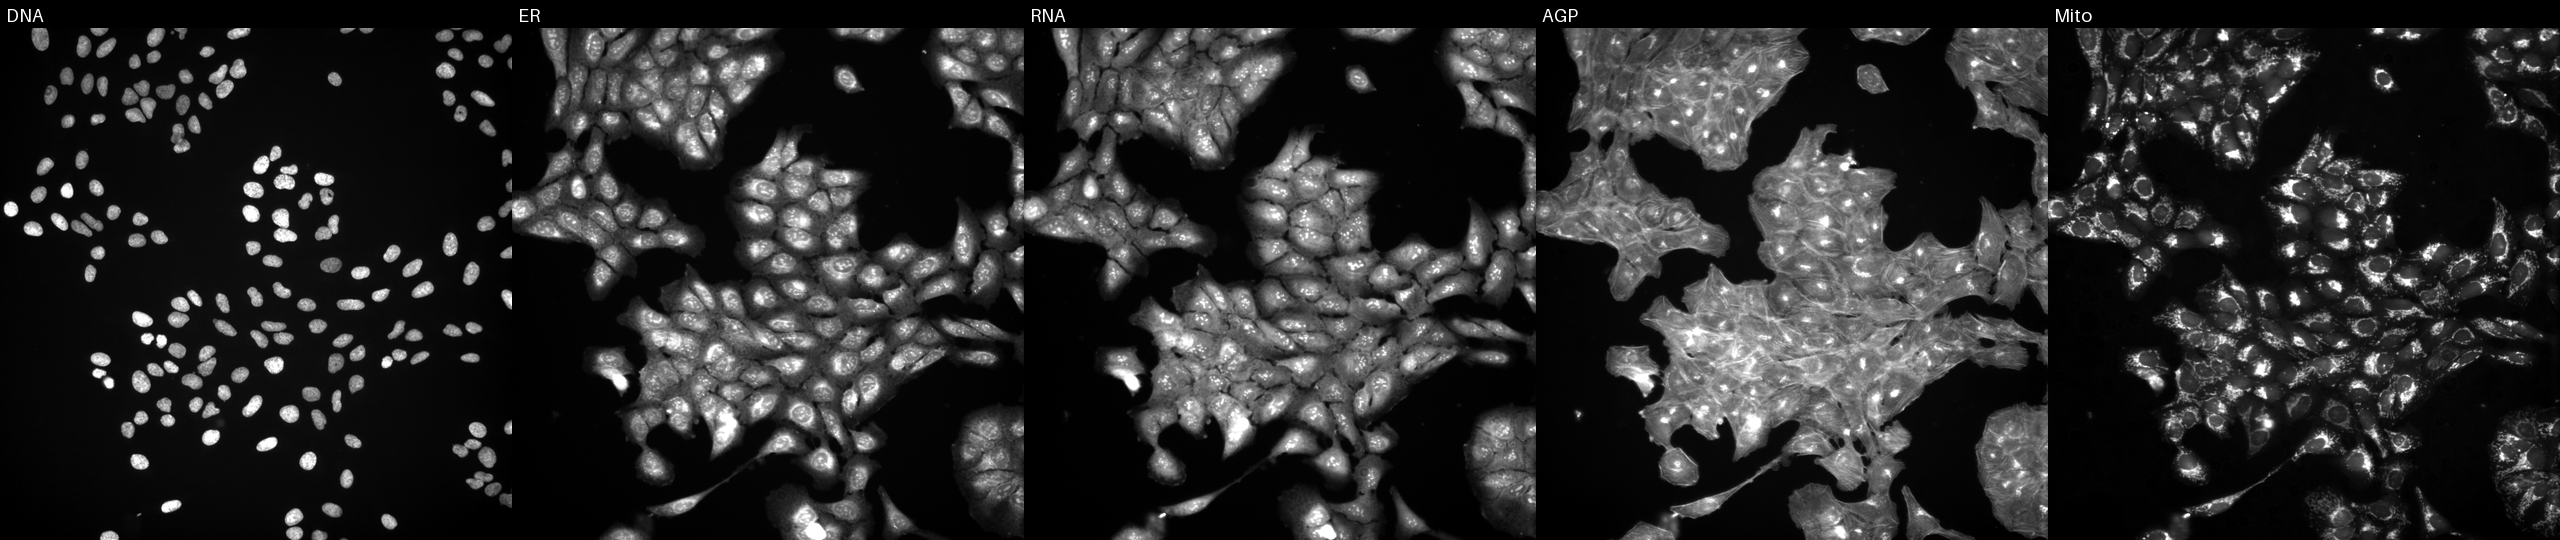
Channels (left→right): DNA, ER, RNA, AGP, and Mito. U2OS osteosarcoma cells perturbed with a small-molecule compound (InChIKey RYEFFICCPKWYML-UHFFFAOYSA-N). Cell Painting assay, JUMP-CP dataset. Source 3, plate JCPQC051, well M09.